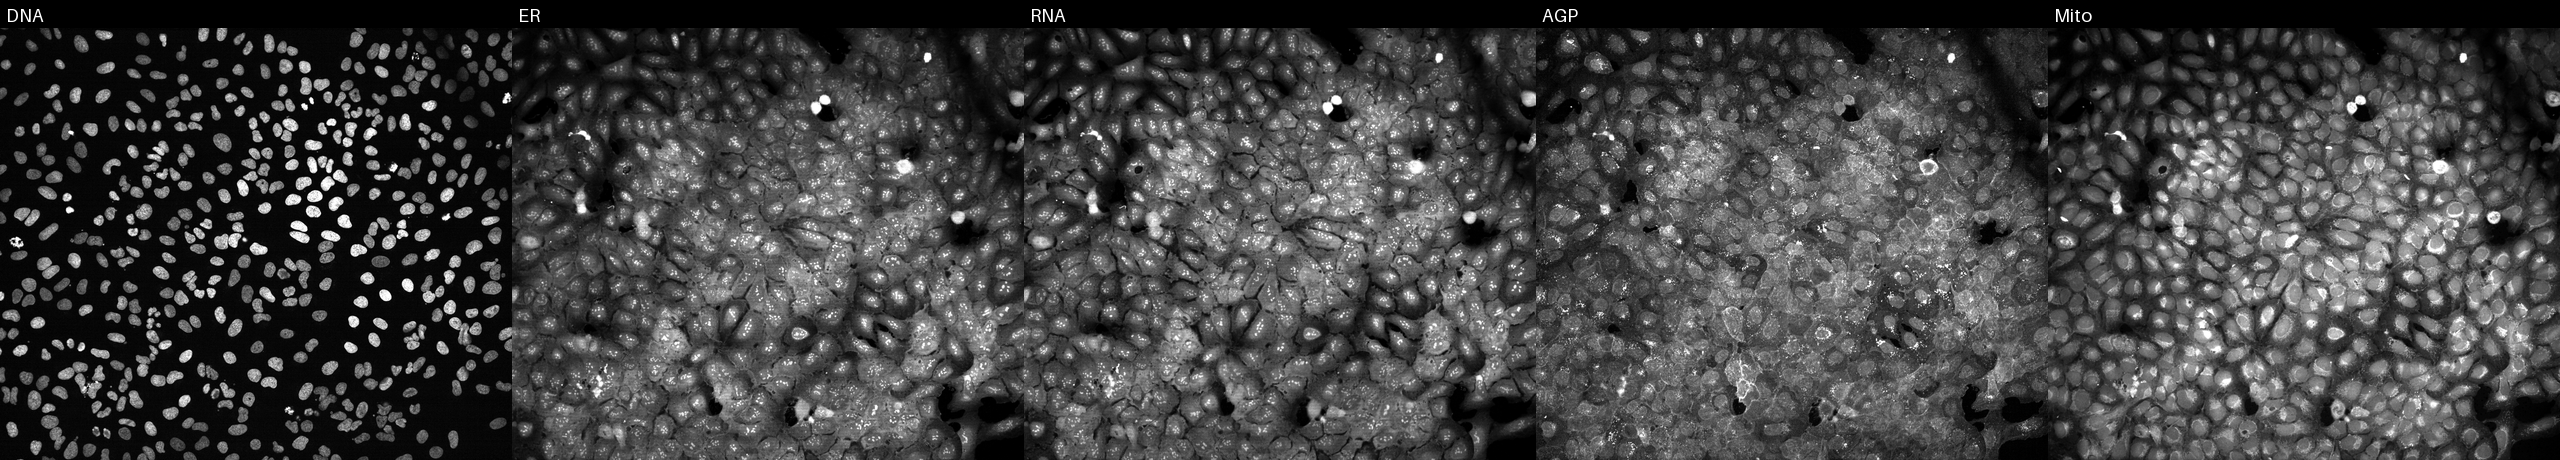
JUMP Cell Painting — CRISPR plate. U2OS cells with NANS knocked out by CRISPR (JUMP id JCP2022_804431). The five panels, left to right, show DNA, ER, RNA, AGP, and Mito.